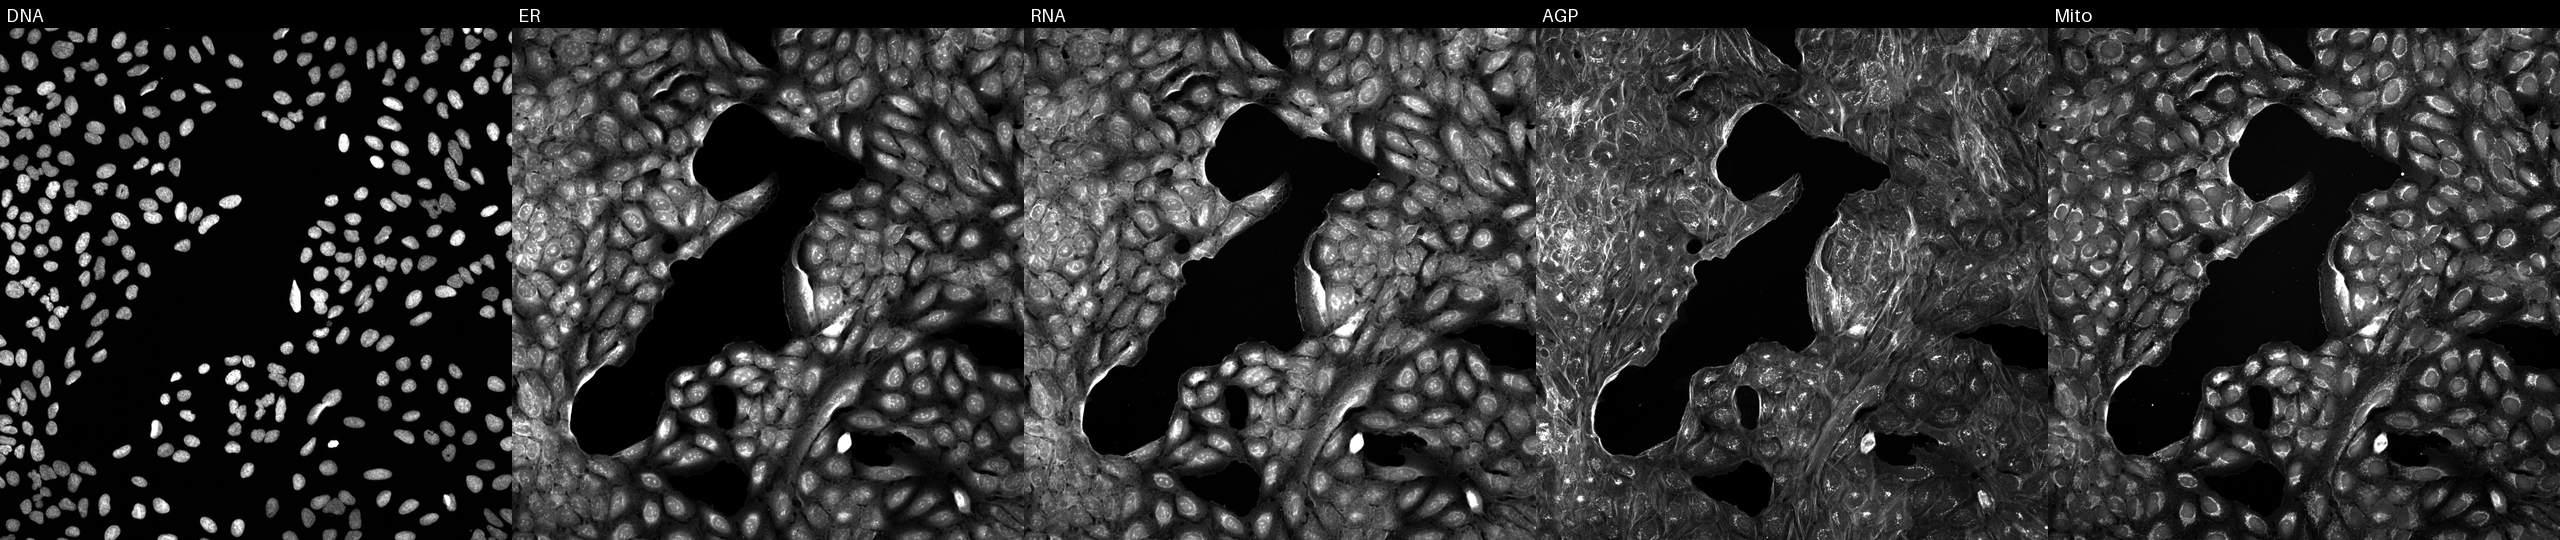
U2OS cells, Cell Painting assay, exposed to a small-molecule compound (JUMP id JCP2022_042145). The five panels, left to right, show Hoechst 33342, concanavalin A, SYTO 14, phalloidin and WGA, MitoTracker. Each panel is percentile-stretched 16-bit fluorescence.